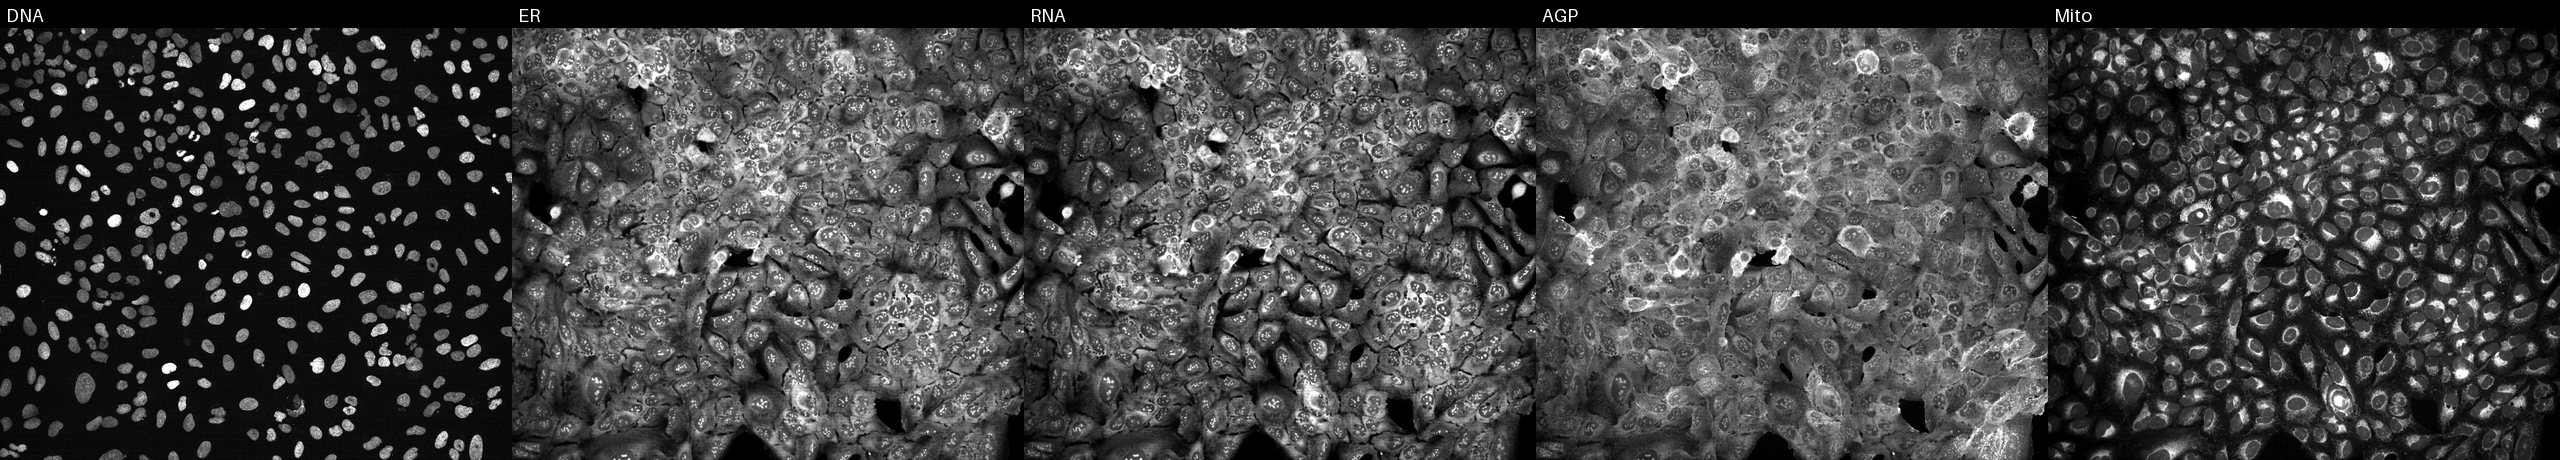
High-content fluorescence microscopy (Cell Painting). Cell line: U2OS. Perturbation: following CRISPR knockout of MCEE. Channels (left→right): DNA (nuclei); ER (endoplasmic reticulum); RNA (nucleoli and cytoplasmic RNA); AGP (actin cytoskeleton, Golgi, and plasma membrane); Mito (mitochondria).